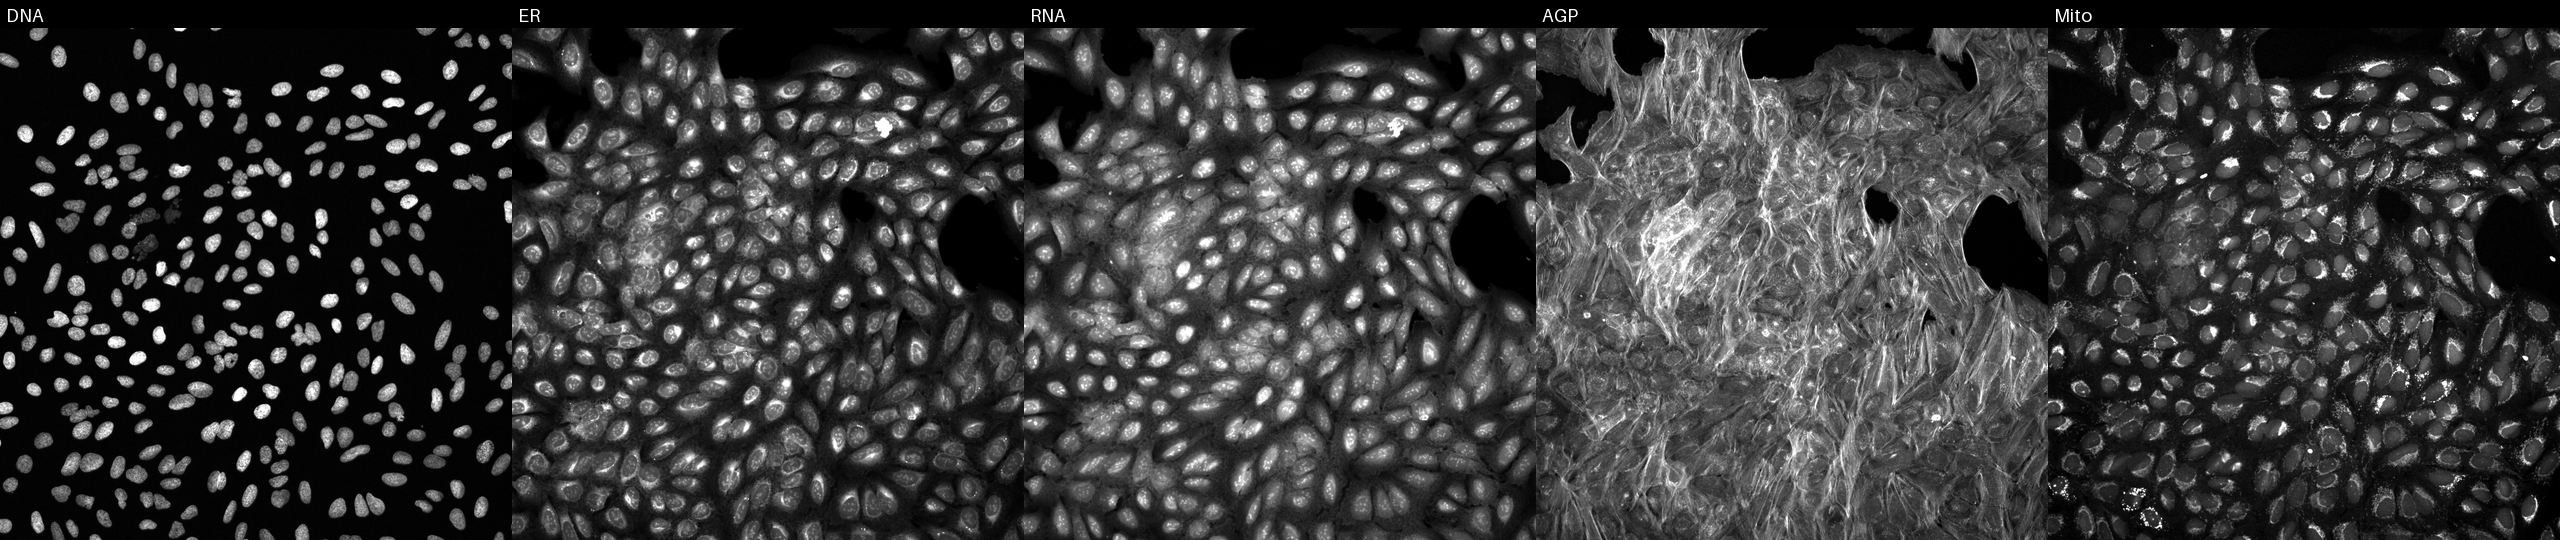
U2OS cells, Cell Painting assay, exposed to a small-molecule compound [SMILES: NC(=O)c1ccc(N2CCCN(Cc3ccc(F)cc3)C2=O)cc1] (JUMP id JCP2022_051165). From left to right: Hoechst 33342, concanavalin A, SYTO 14, phalloidin and WGA, MitoTracker. Each panel is percentile-stretched 16-bit fluorescence.